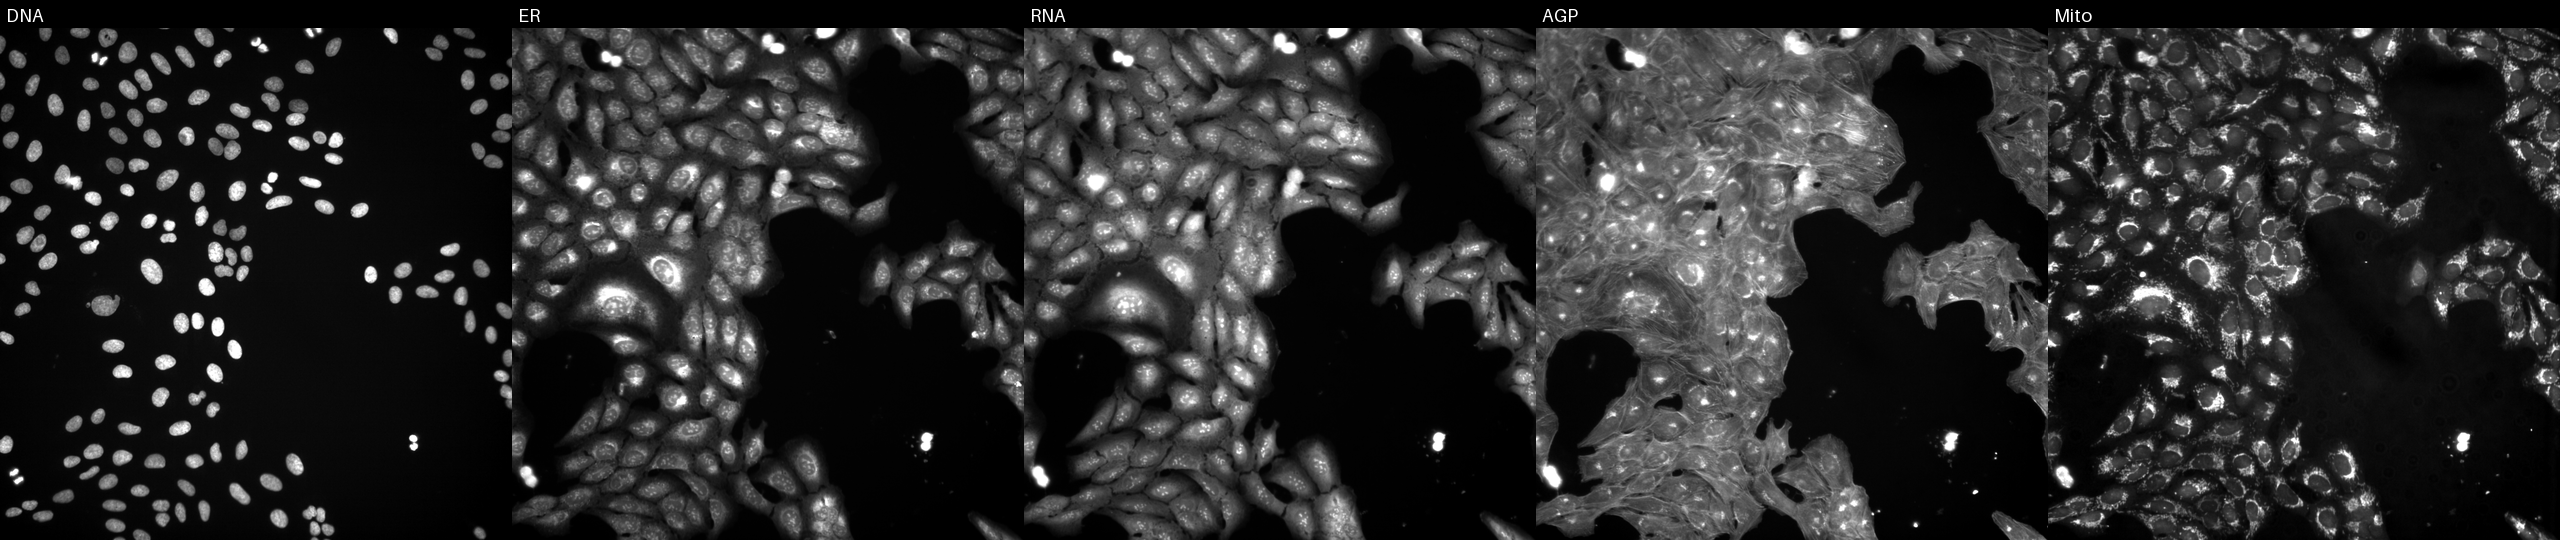
High-content fluorescence microscopy (Cell Painting). Cell line: U2OS. Perturbation: perturbed with a small-molecule compound (JUMP id JCP2022_034137). From left to right: DNA (nuclei); ER (endoplasmic reticulum); RNA (nucleoli and cytoplasmic RNA); AGP (actin cytoskeleton, Golgi, and plasma membrane); Mito (mitochondria).